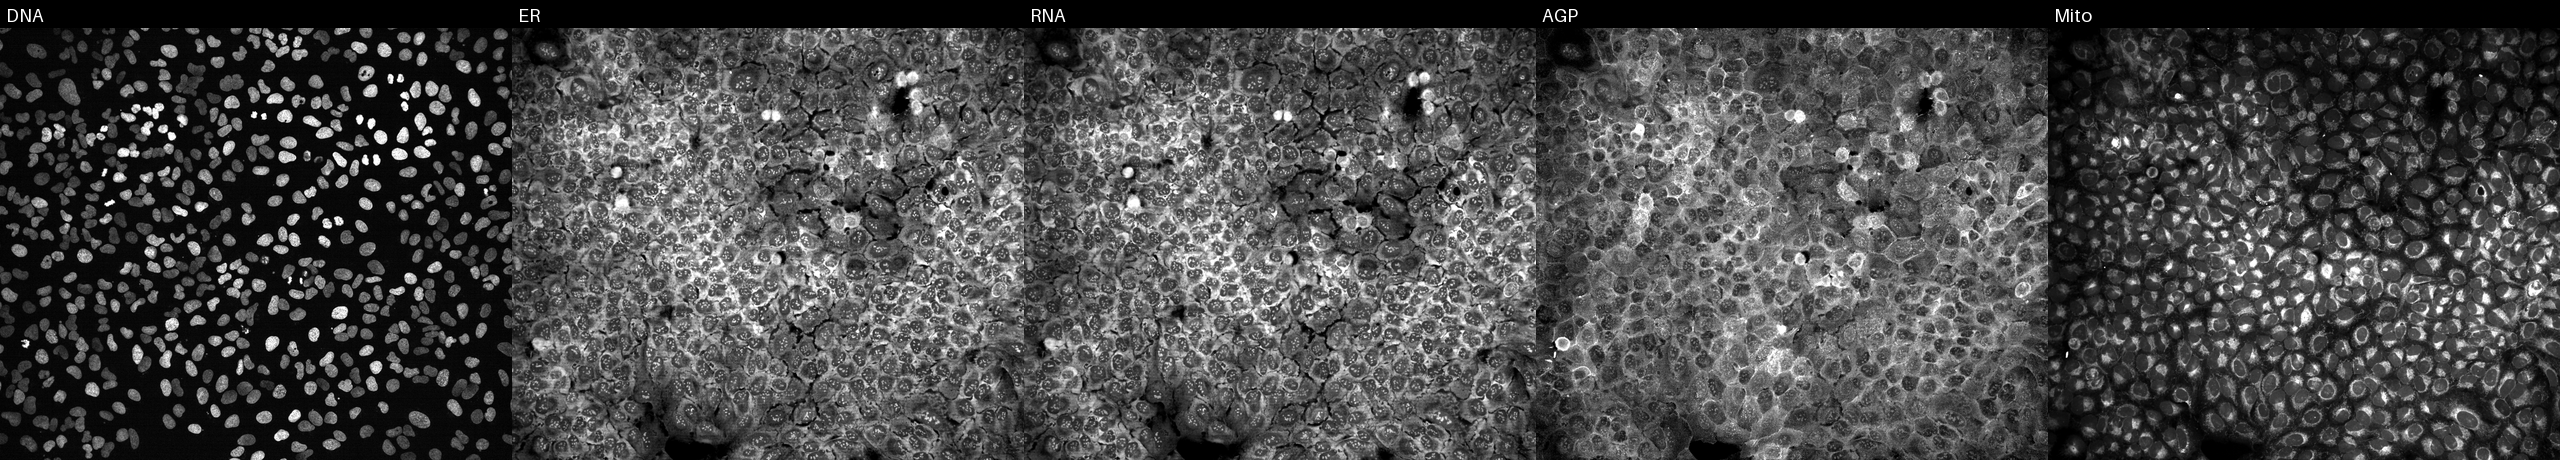
This image strip shows the five Cell Painting channels for a single field of U2OS cells CRISPR-edited to disrupt FGA (JUMP id JCP2022_802372). The five panels, left to right, show DNA, ER, RNA, AGP, and Mito. Source 13, plate CP-CC9-R2-02, well H11.